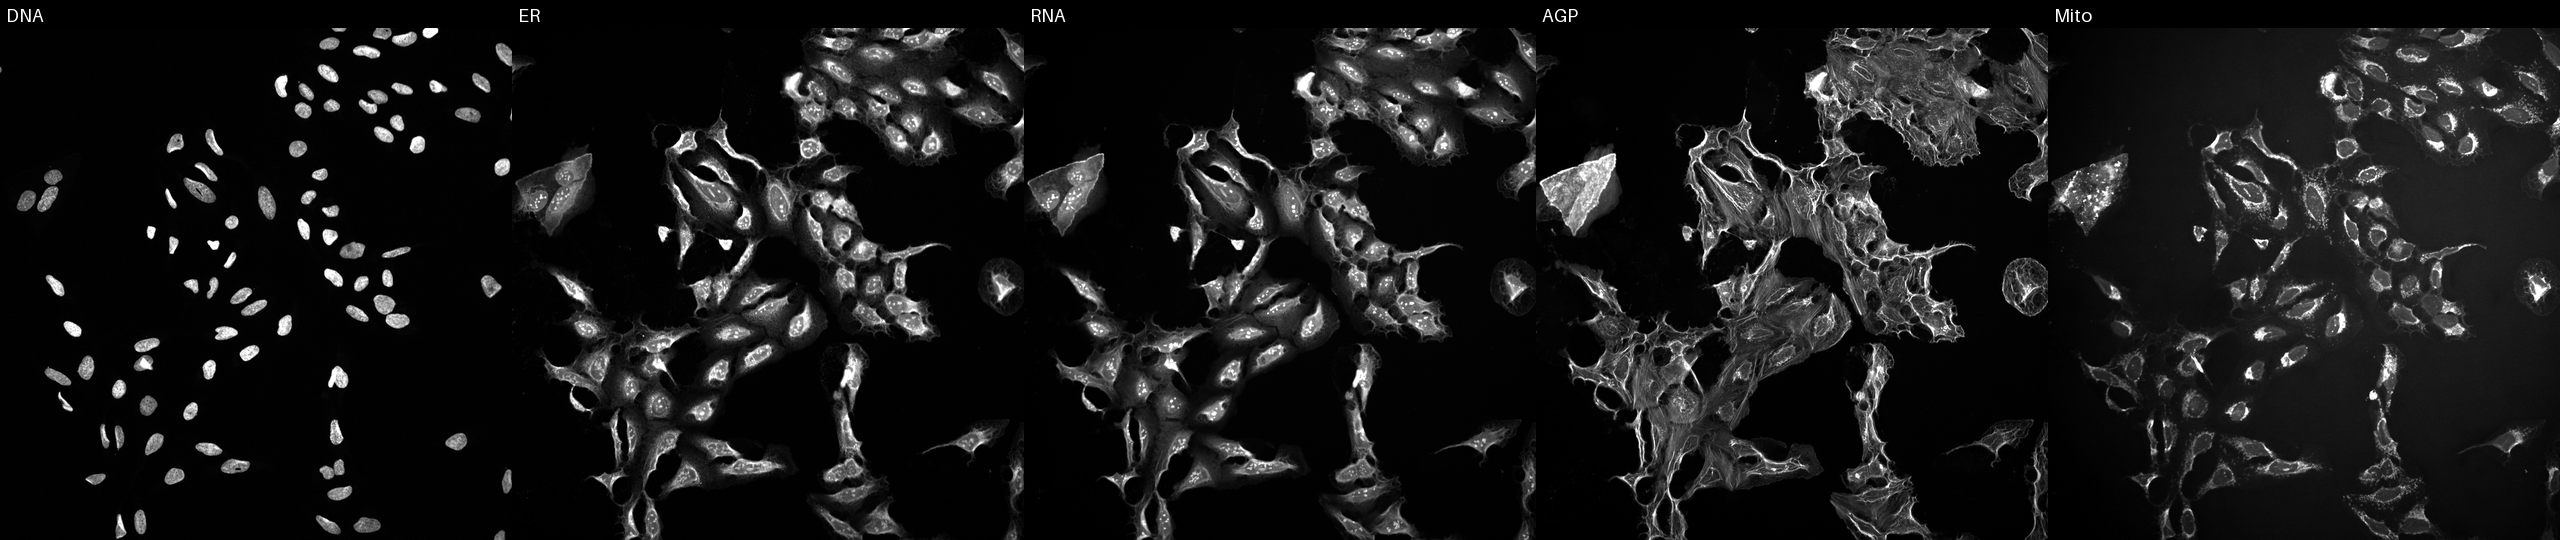
From left to right: DNA, ER, RNA, AGP, and Mito. U2OS osteosarcoma cells exposed to a small-molecule compound (InChIKey OQQVFCKUDYMWGV-UHFFFAOYSA-N) (JUMP id JCP2022_065525). Cell Painting assay, JUMP-CP dataset.